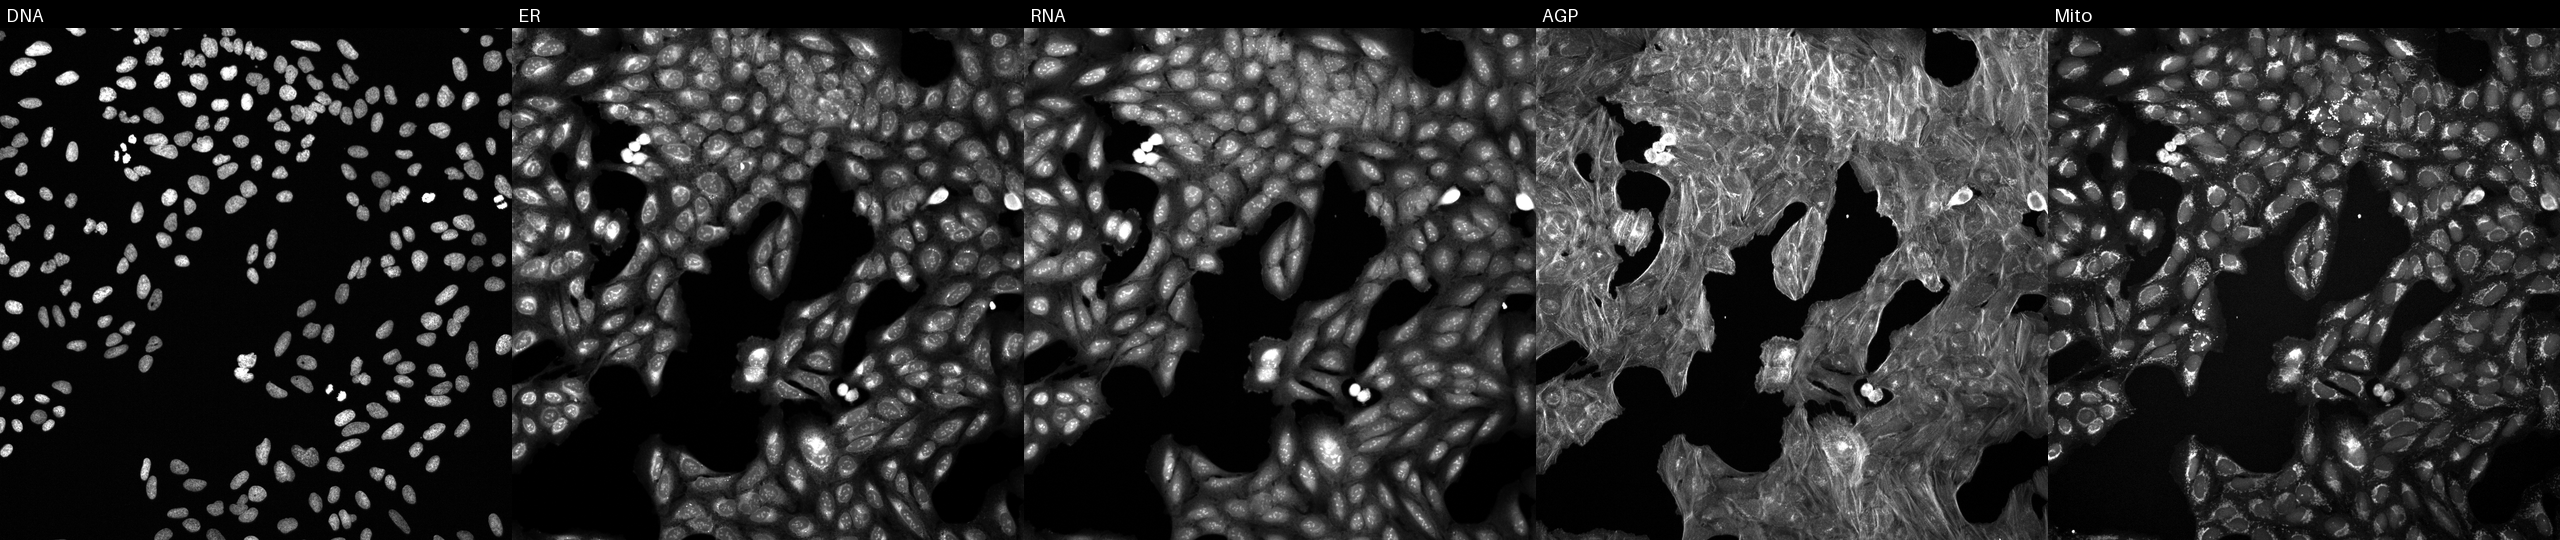
U2OS cells, Cell Painting assay, exposed to a small-molecule compound. Panels show, left to right, Hoechst 33342, concanavalin A, SYTO 14, phalloidin and WGA, MitoTracker. Each panel is percentile-stretched 16-bit fluorescence. Source 6, plate 110000293083, well O11.